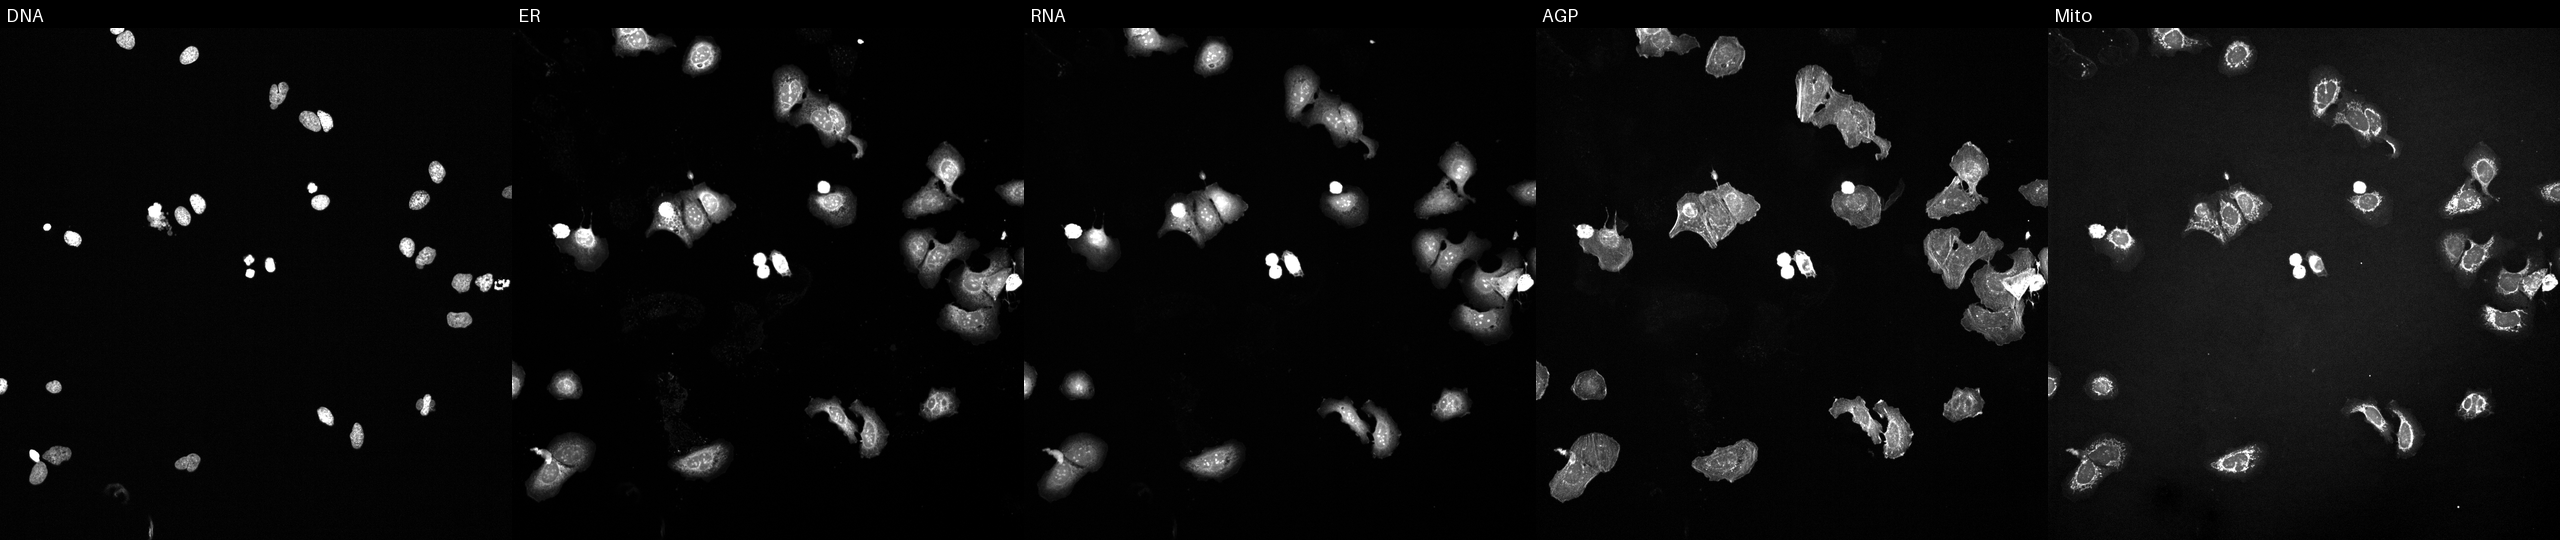
Channels (left→right): DNA (nuclei); ER (endoplasmic reticulum); RNA (nucleoli and cytoplasmic RNA); AGP (actin cytoskeleton, Golgi, and plasma membrane); Mito (mitochondria). U2OS osteosarcoma cells treated with a small-molecule compound. Cell Painting assay, JUMP-CP dataset. Source 6, plate 110000293081, well D14.